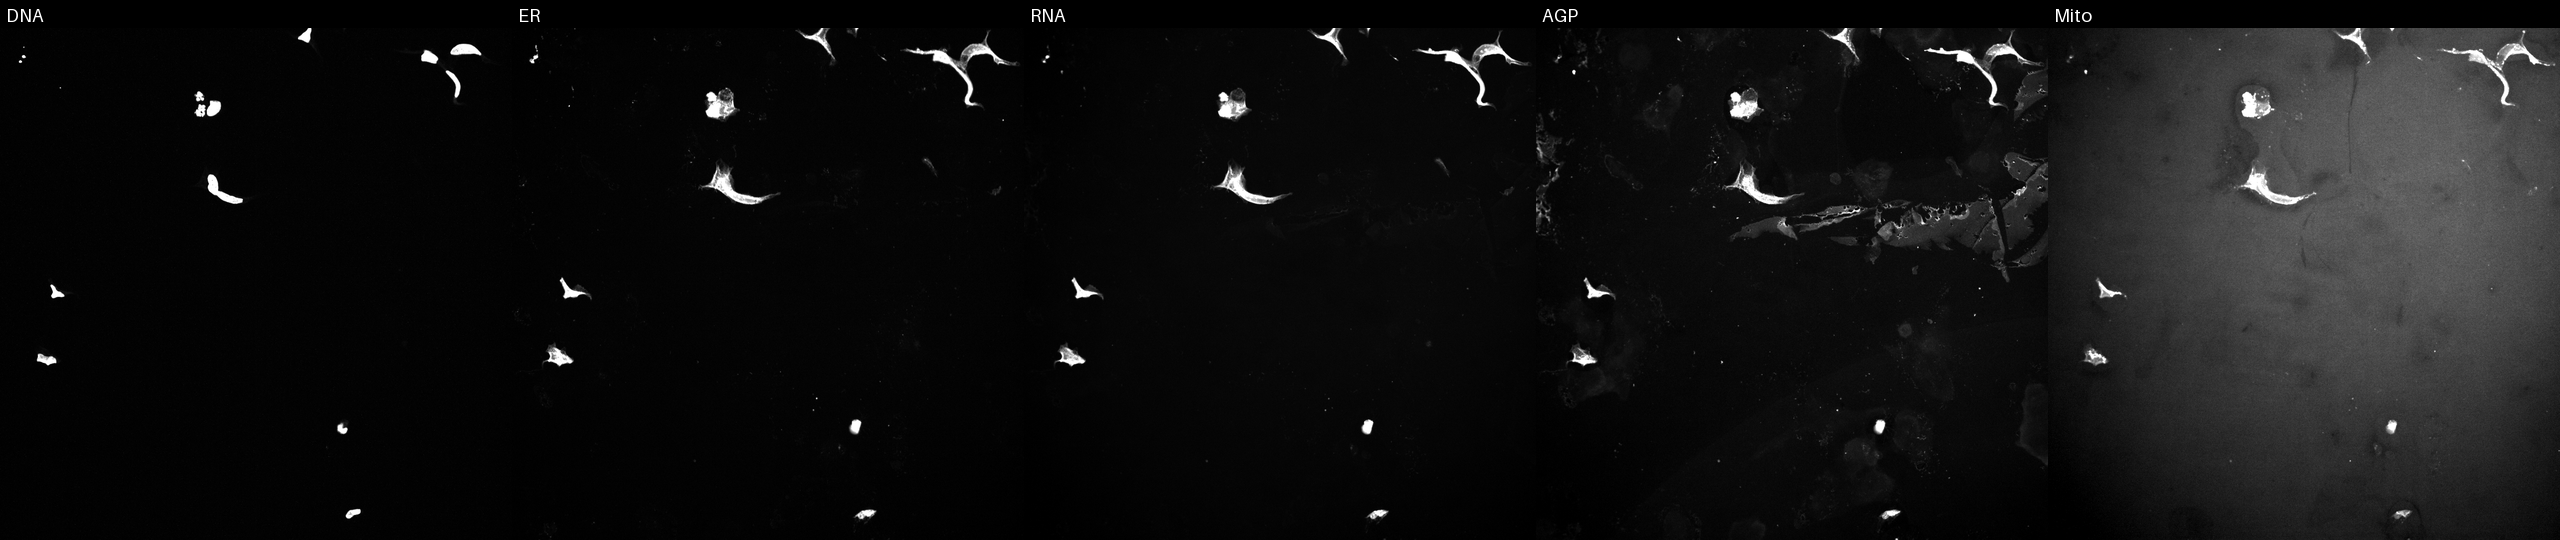
Panels show, left to right, Hoechst 33342, concanavalin A, SYTO 14, phalloidin and WGA, MitoTracker. U2OS osteosarcoma cells perturbed with a small-molecule compound (InChIKey YKJYKKNCCRKFSL-UHFFFAOYSA-N). Cell Painting assay, JUMP-CP dataset.